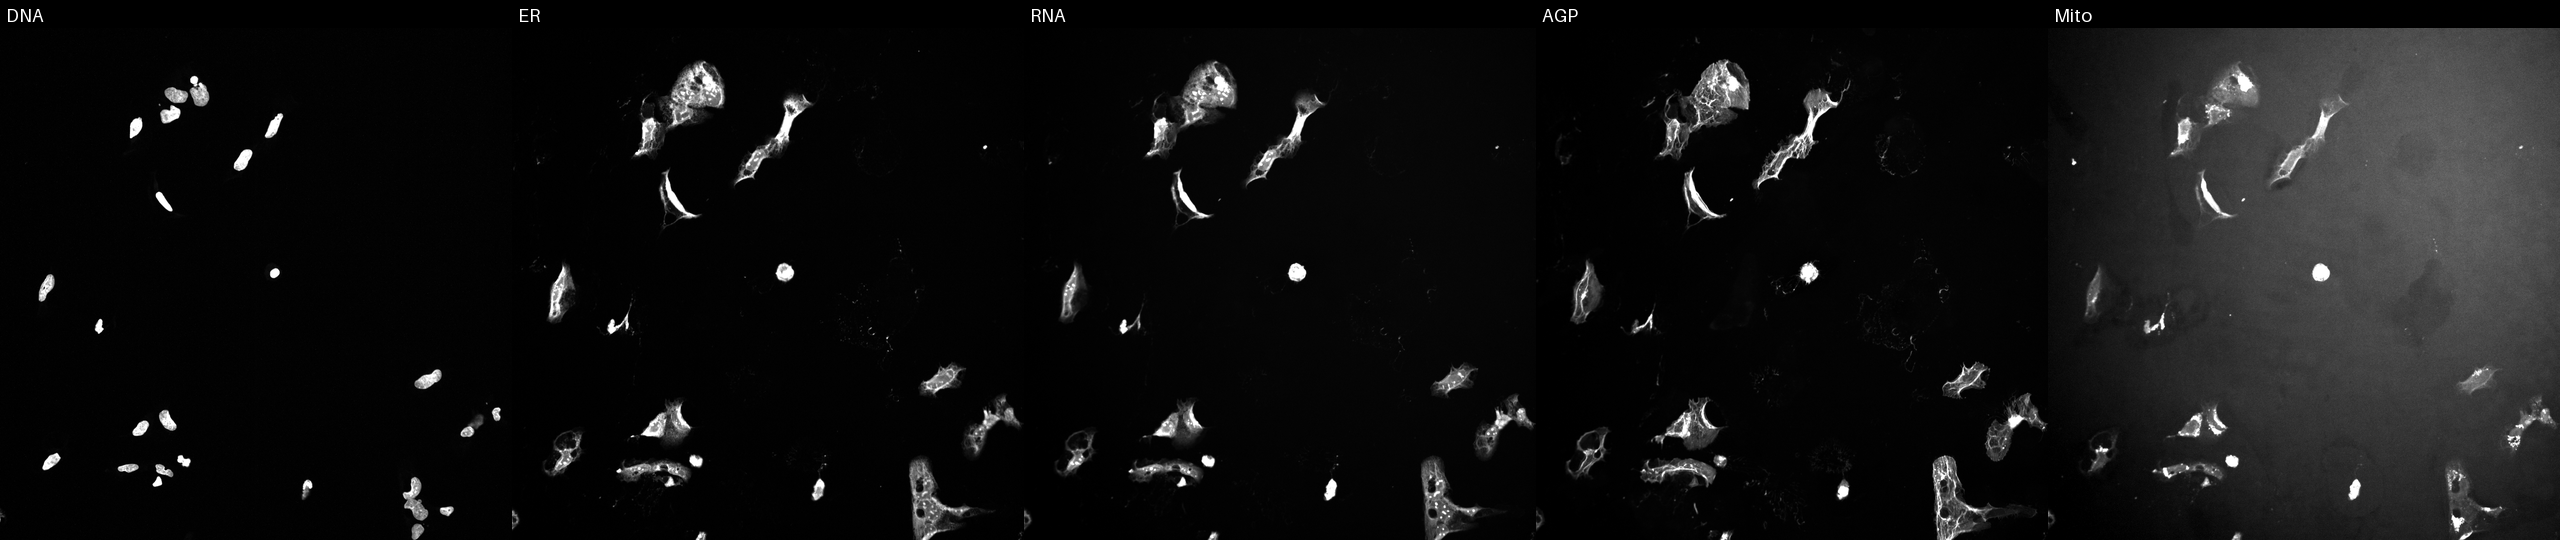
From left to right: Hoechst 33342, concanavalin A, SYTO 14, phalloidin and WGA, MitoTracker. U2OS osteosarcoma cells treated with a small-molecule compound (InChIKey MNYJJHBAEYKXEG-UHFFFAOYSA-N) (JUMP id JCP2022_055397). Cell Painting assay, JUMP-CP dataset. Source 10, plate Dest210726-160150, well B22.